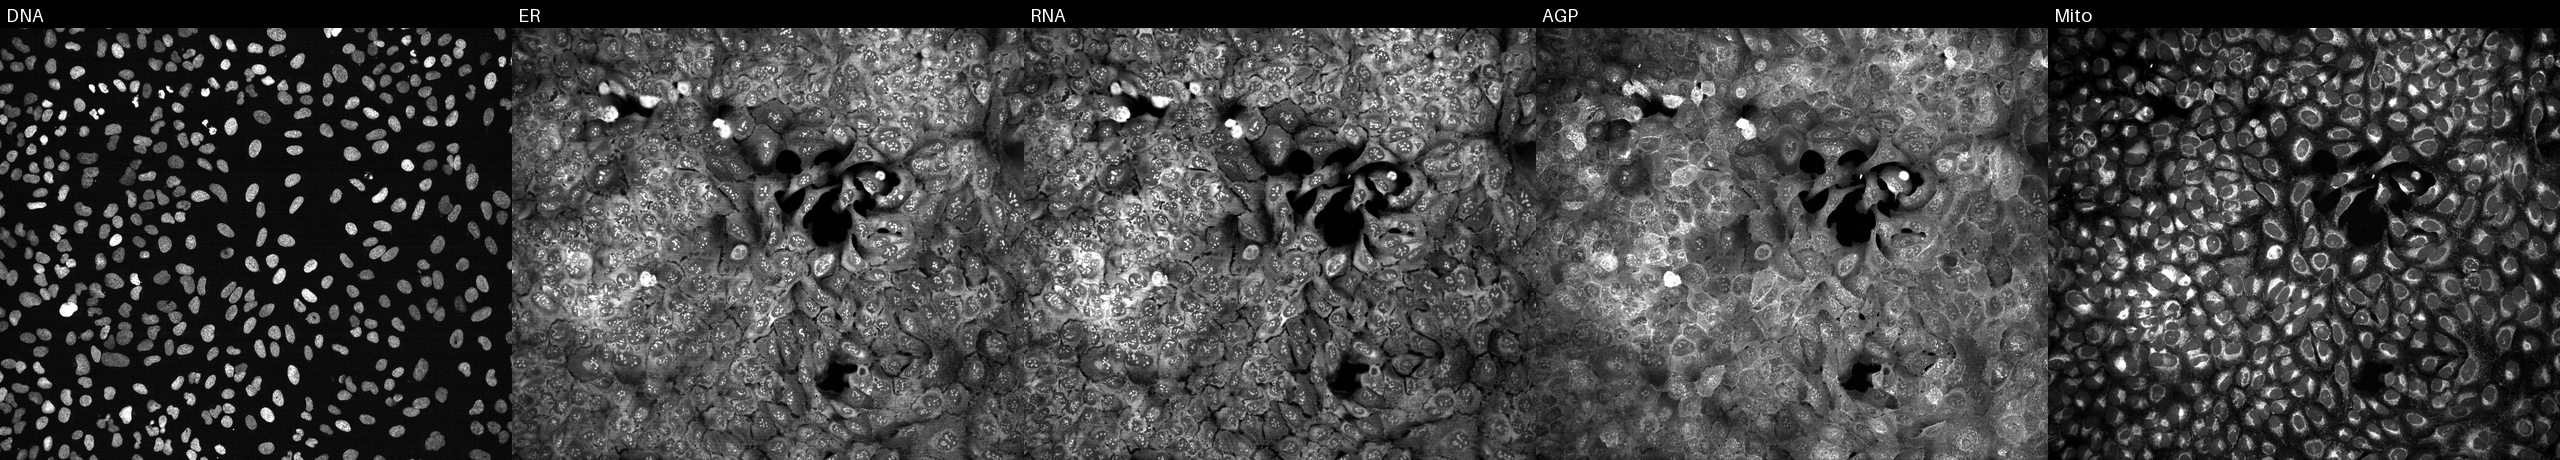
Five-channel Cell Painting image of U2OS cells with GALNS knocked out by CRISPR. Panels show, left to right, DNA, ER, RNA, AGP, and Mito.